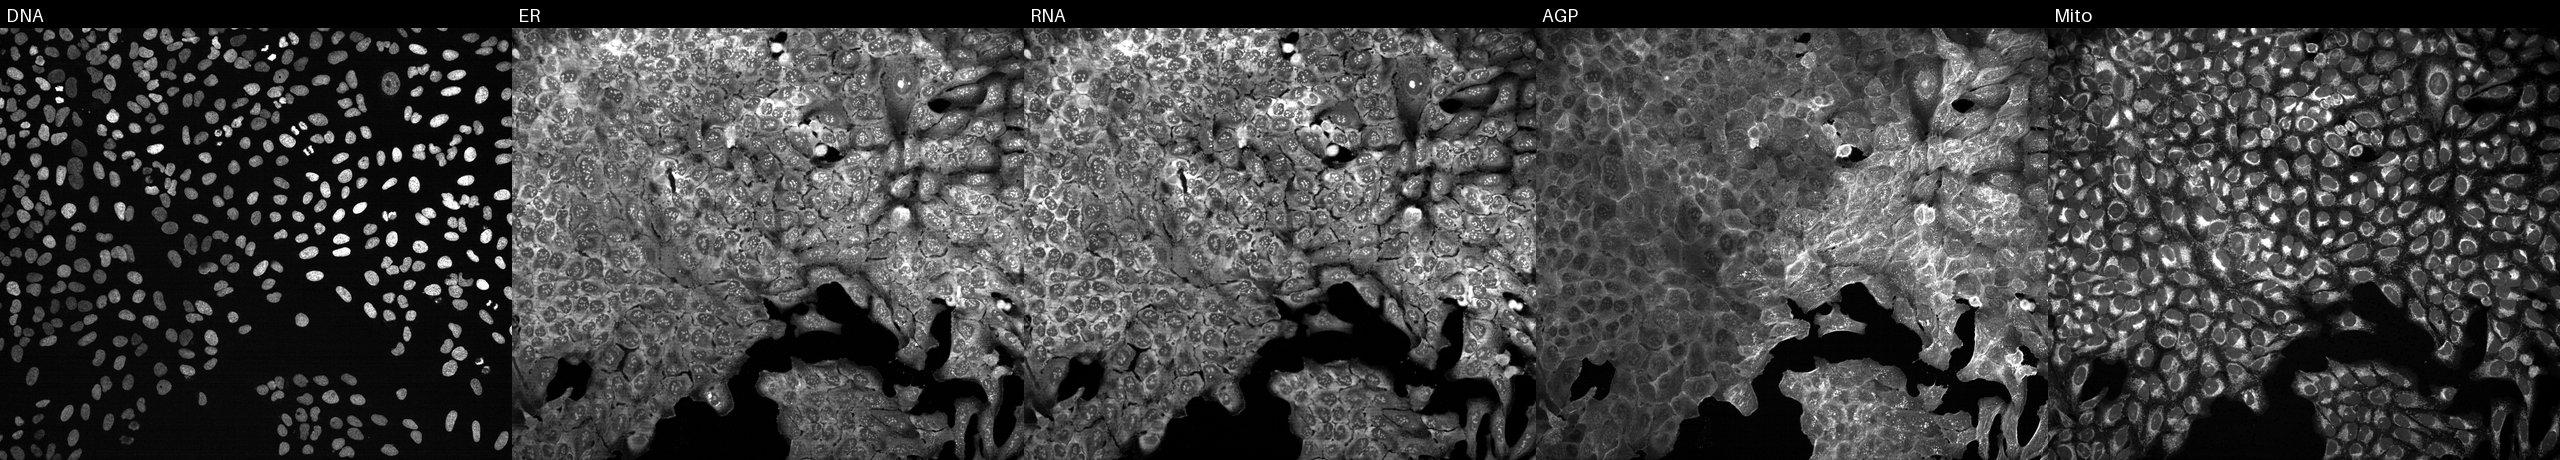
Five-channel Cell Painting image of U2OS cells following CRISPR knockout of PLAGL1 (JUMP id JCP2022_805236). Channels (left→right): DNA, ER, RNA, AGP, and Mito.